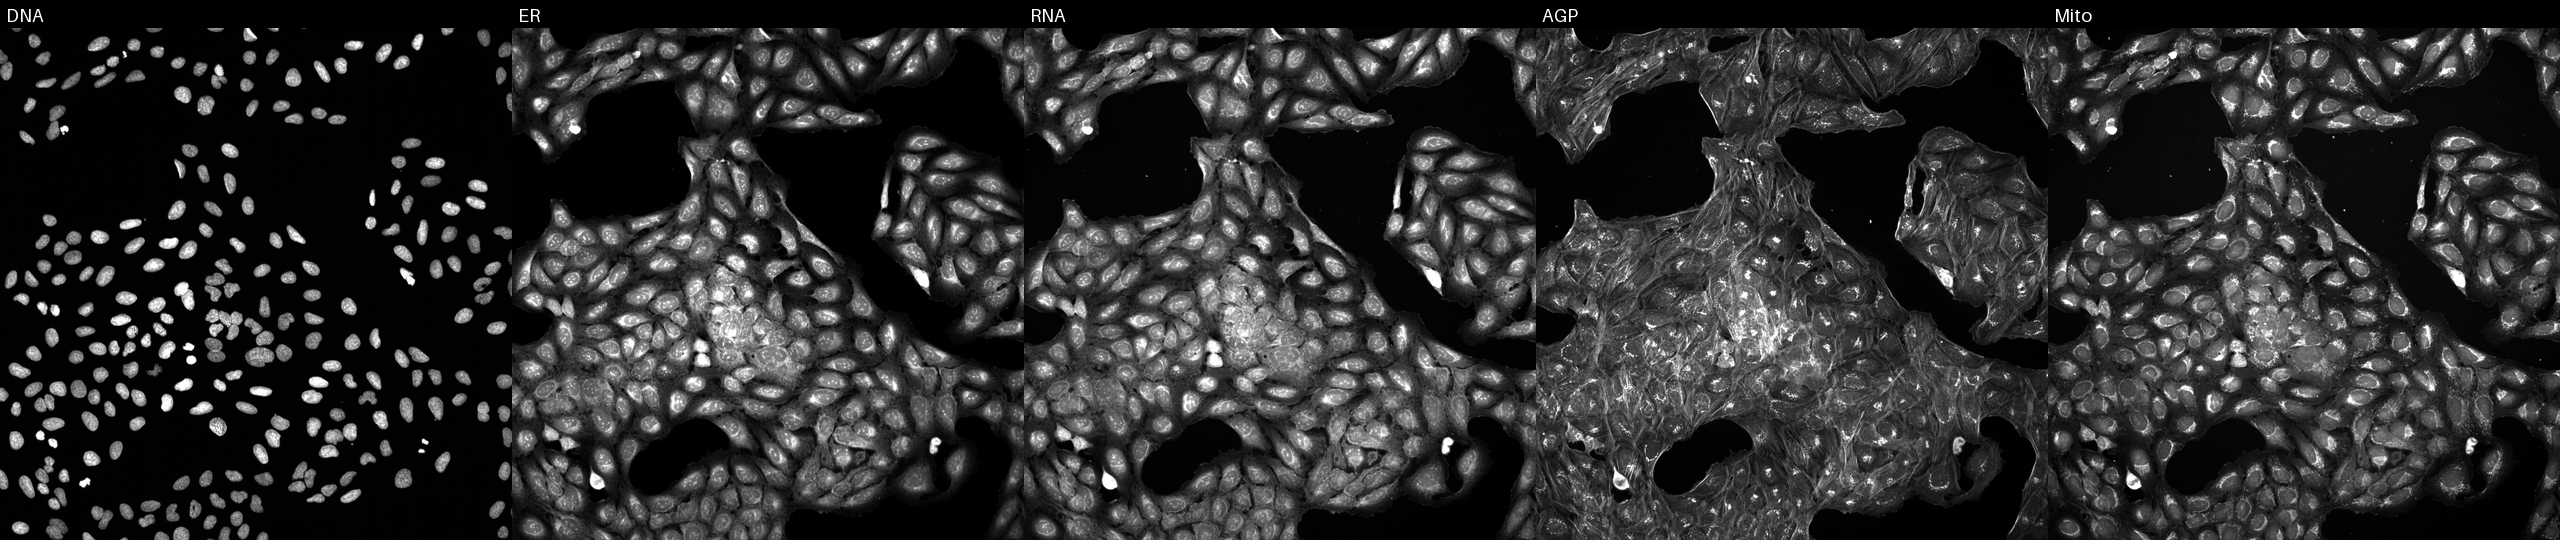
High-content fluorescence microscopy (Cell Painting). Cell line: U2OS. Perturbation: exposed to a small-molecule compound [SMILES: COc1cccc(-c2nnn(Cc3nnnn3C3CC3)n2)c1]. Panels show, left to right, DNA (nuclei); ER (endoplasmic reticulum); RNA (nucleoli and cytoplasmic RNA); AGP (actin cytoskeleton, Golgi, and plasma membrane); Mito (mitochondria).